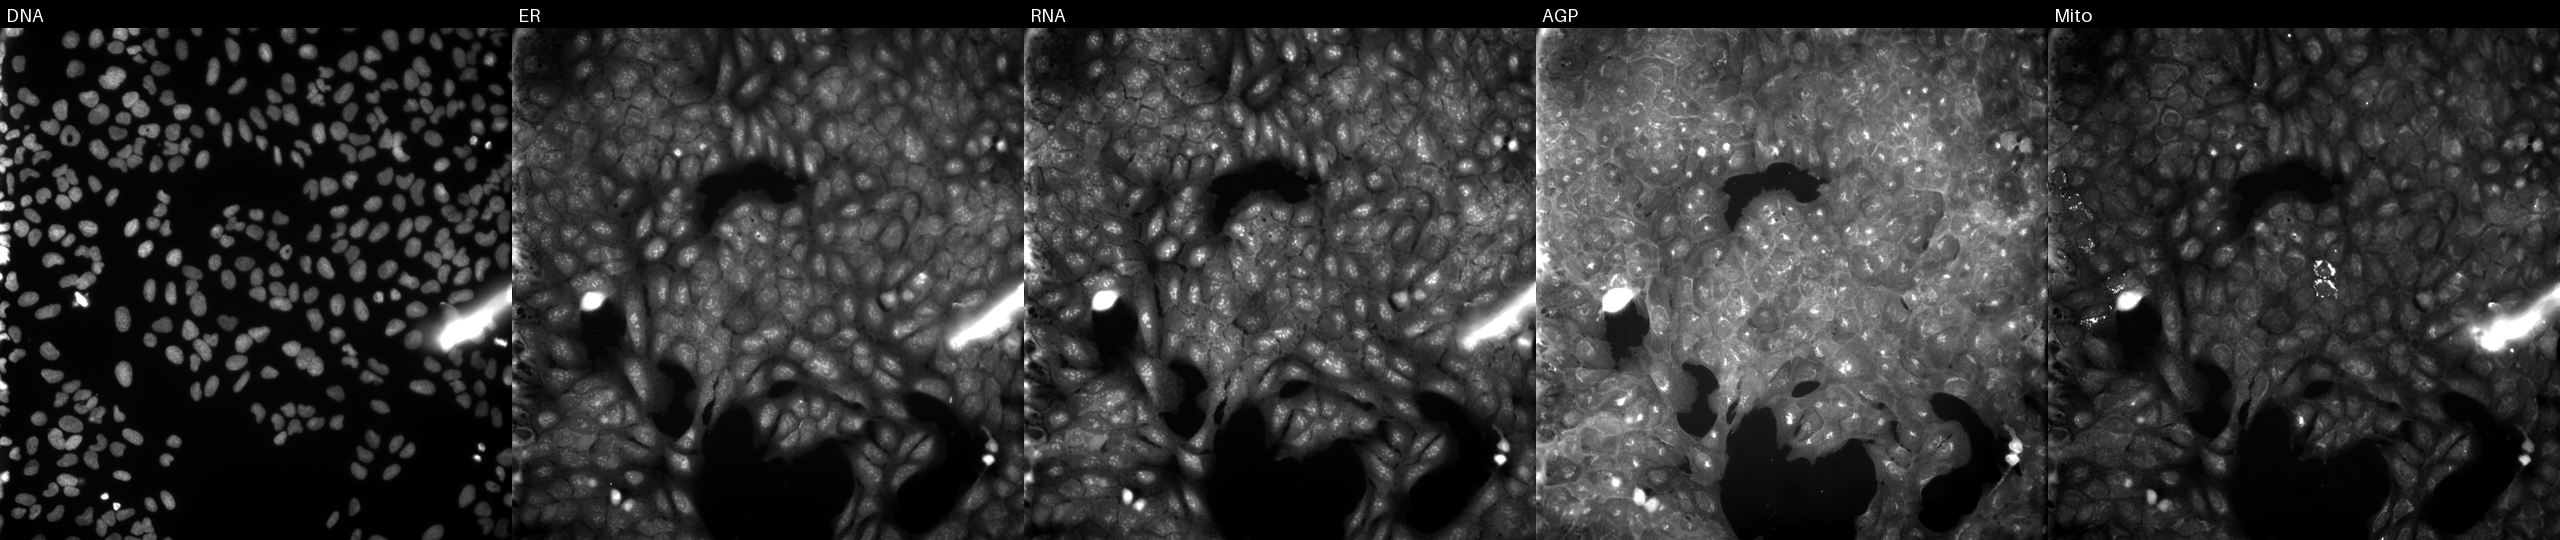
JUMP Cell Painting — COMPOUND plate. U2OS cells treated with a small-molecule compound (InChIKey KRLYUXNVUKKXJP-UHFFFAOYSA-N) (JUMP id JCP2022_046532). Channels (left→right): DNA, ER, RNA, AGP, and Mito.